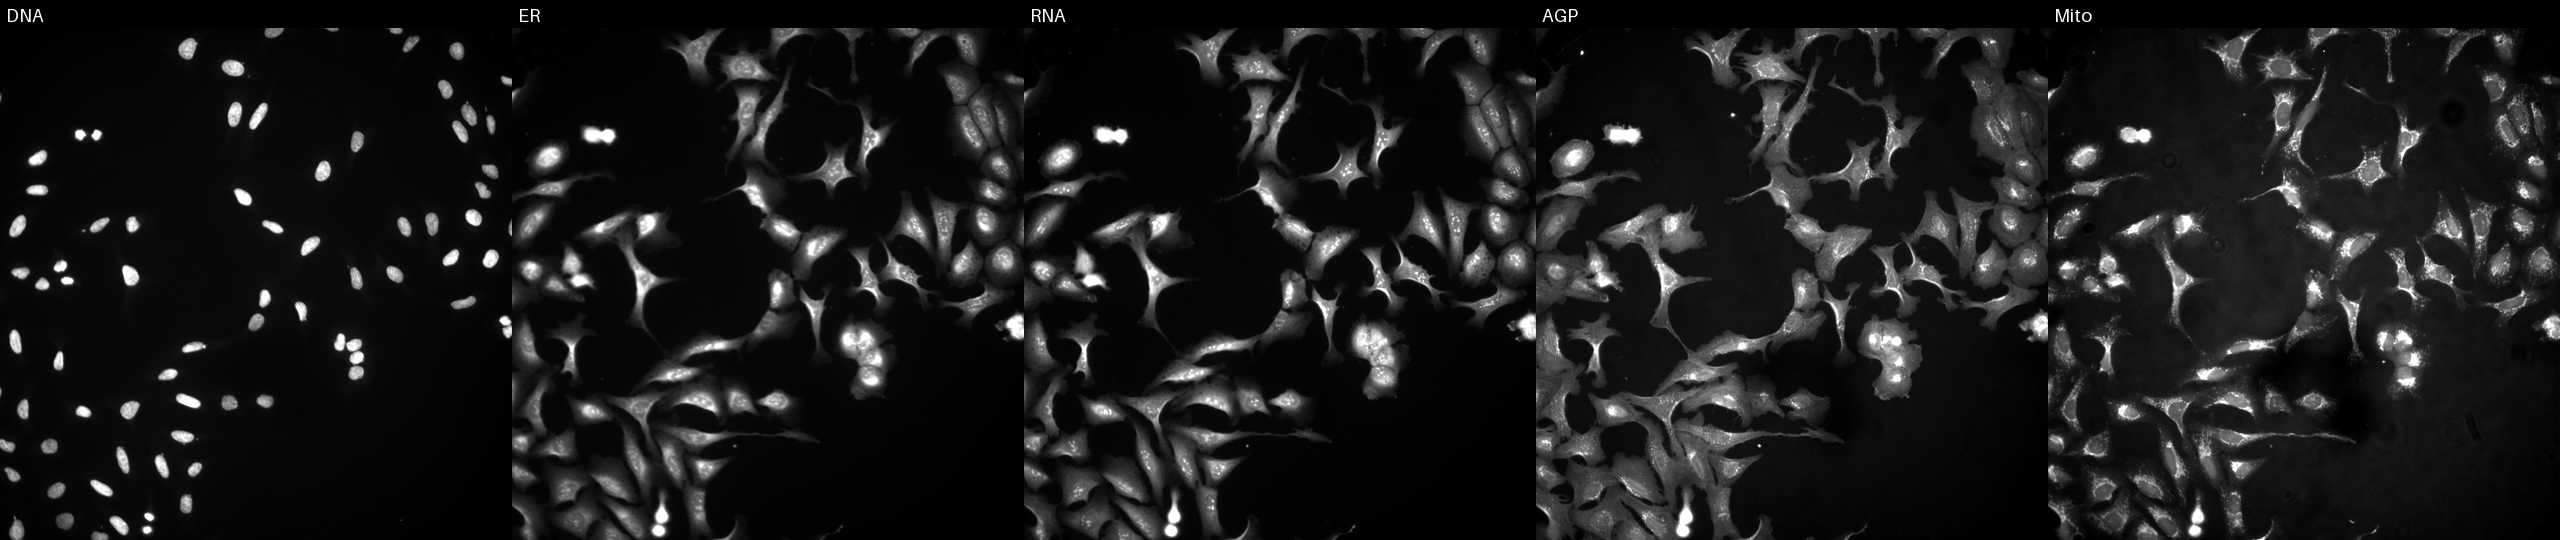
The five panels, left to right, show DNA (nuclei); ER (endoplasmic reticulum); RNA (nucleoli and cytoplasmic RNA); AGP (actin cytoskeleton, Golgi, and plasma membrane); Mito (mitochondria). U2OS osteosarcoma cells with LINC01588 overexpressed (ORF). Cell Painting assay, JUMP-CP dataset.